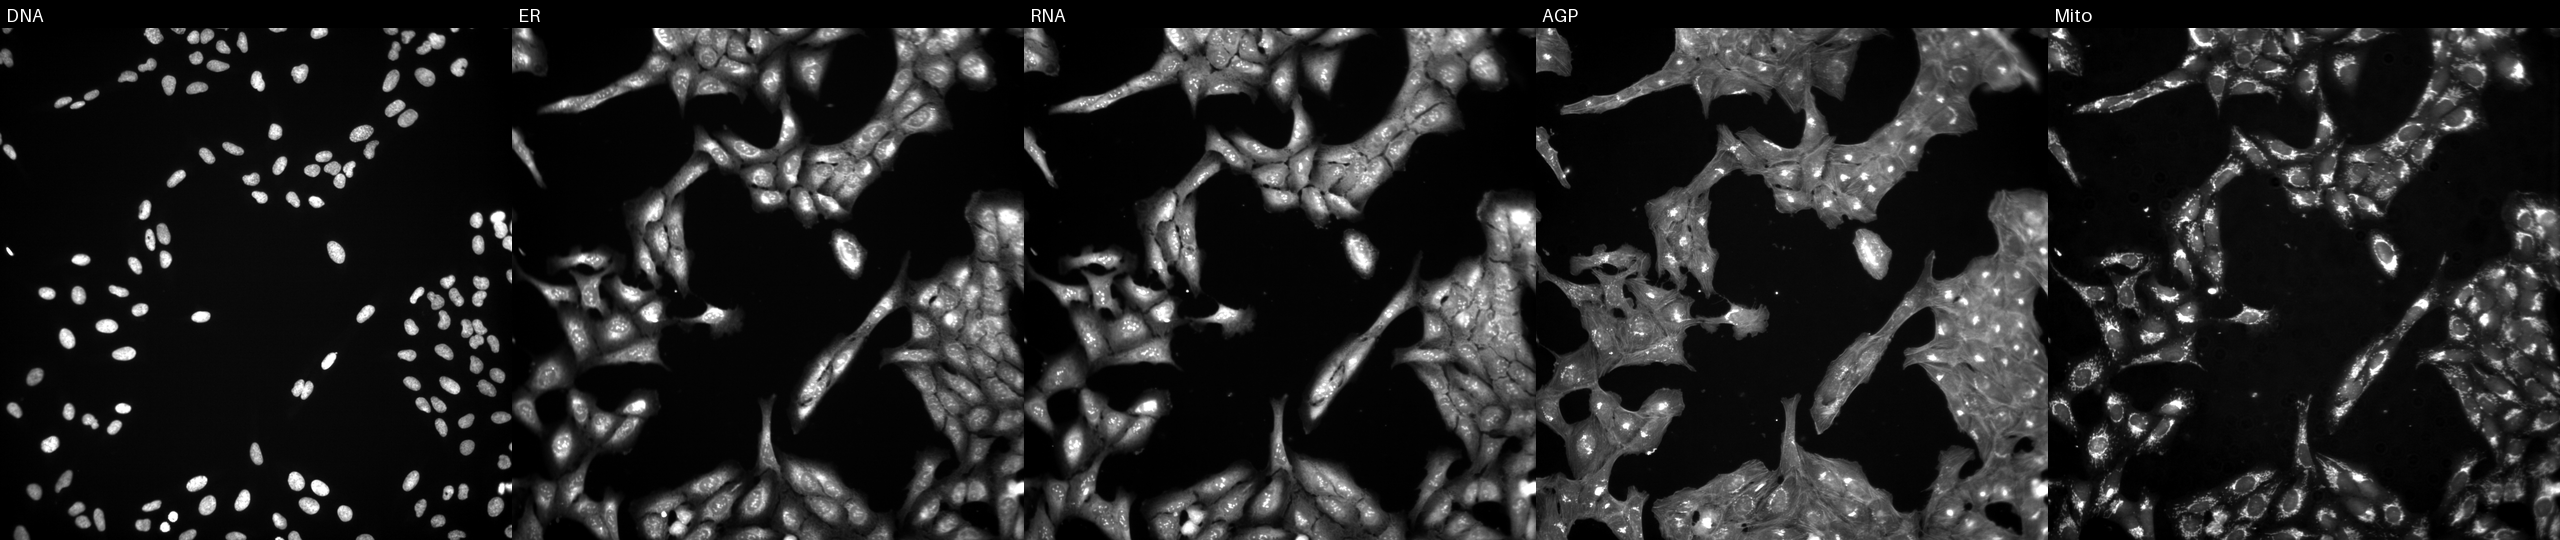
JUMP Cell Painting — TARGET2 plate. U2OS cells perturbed with a small-molecule compound (InChIKey XQYASZNUFDVMFH-UHFFFAOYSA-N). The five panels, left to right, show Hoechst 33342, concanavalin A, SYTO 14, phalloidin and WGA, MitoTracker. Source 3, plate JCPQC052, well C01.